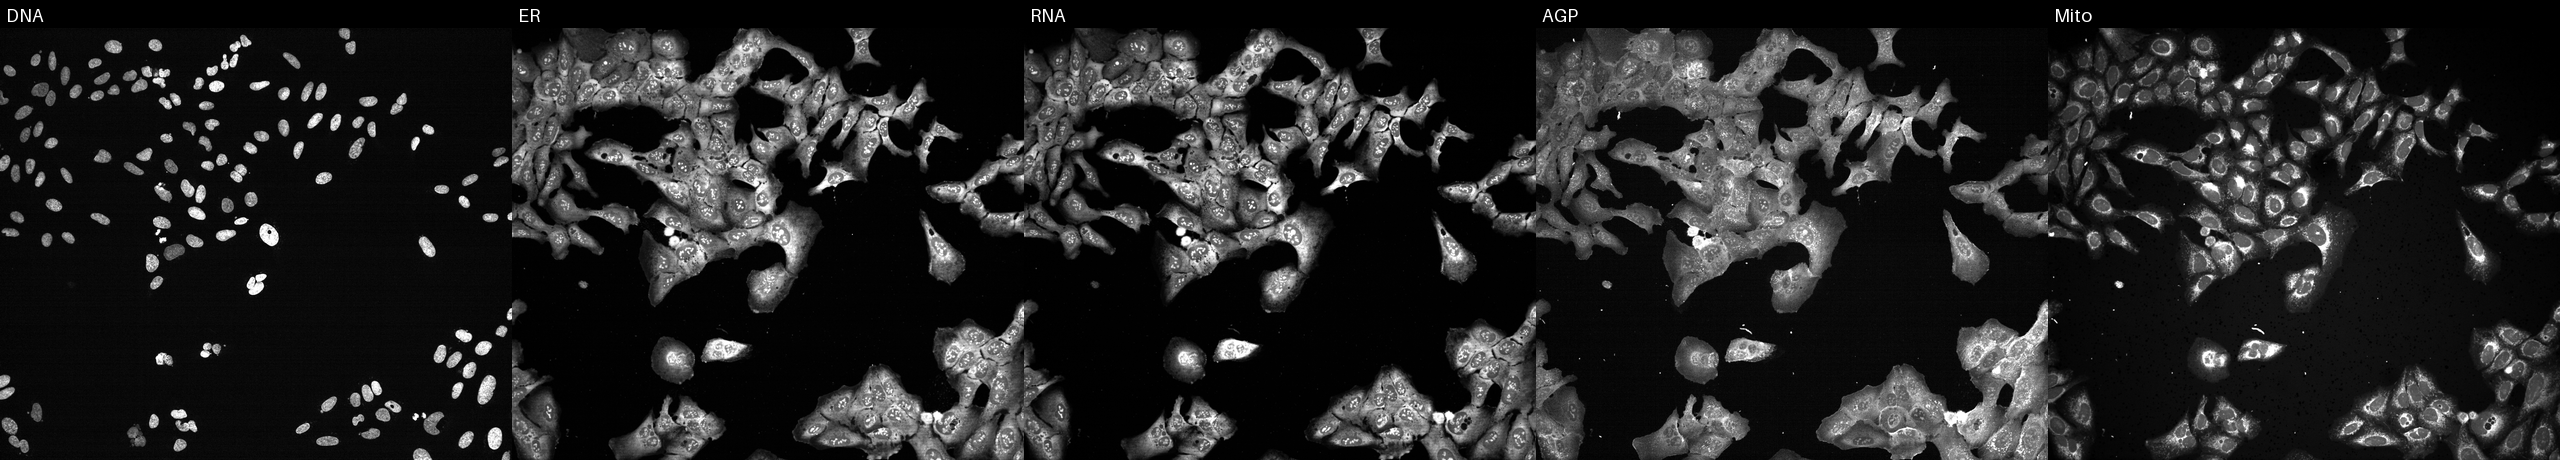
JUMP Cell Painting — CRISPR plate. U2OS cells with EEF1A1 knocked out by CRISPR (JUMP id JCP2022_802007). The five panels, left to right, show DNA, ER, RNA, AGP, and Mito.